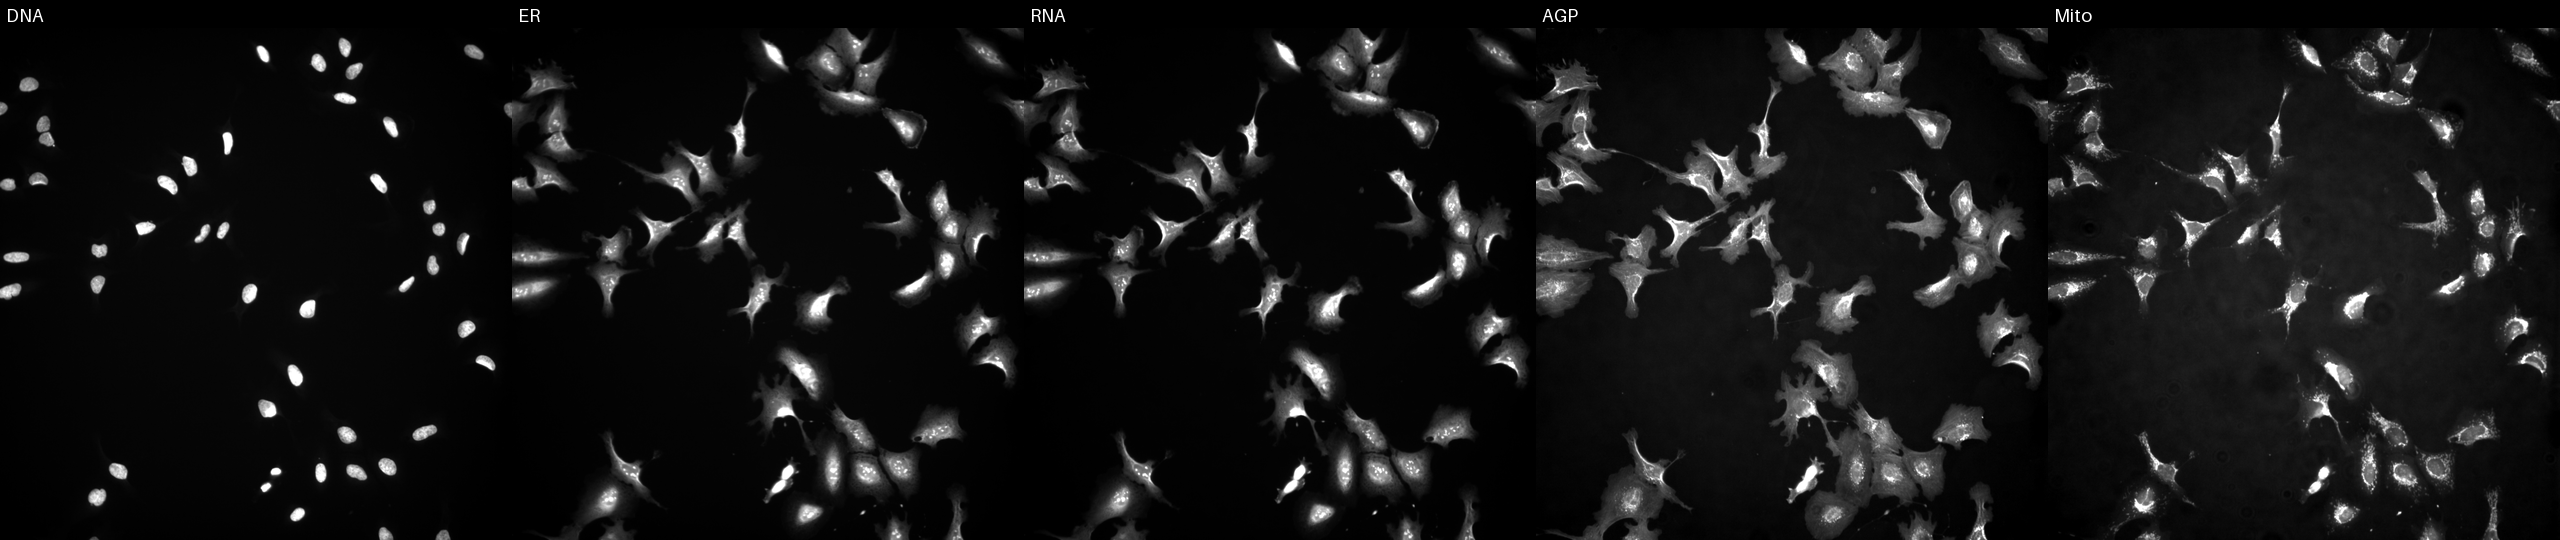
Five-channel Cell Painting image of U2OS cells overexpressing FLI1 via ORF transduction (JUMP id JCP2022_900541). The five panels, left to right, show DNA, ER, RNA, AGP, and Mito.